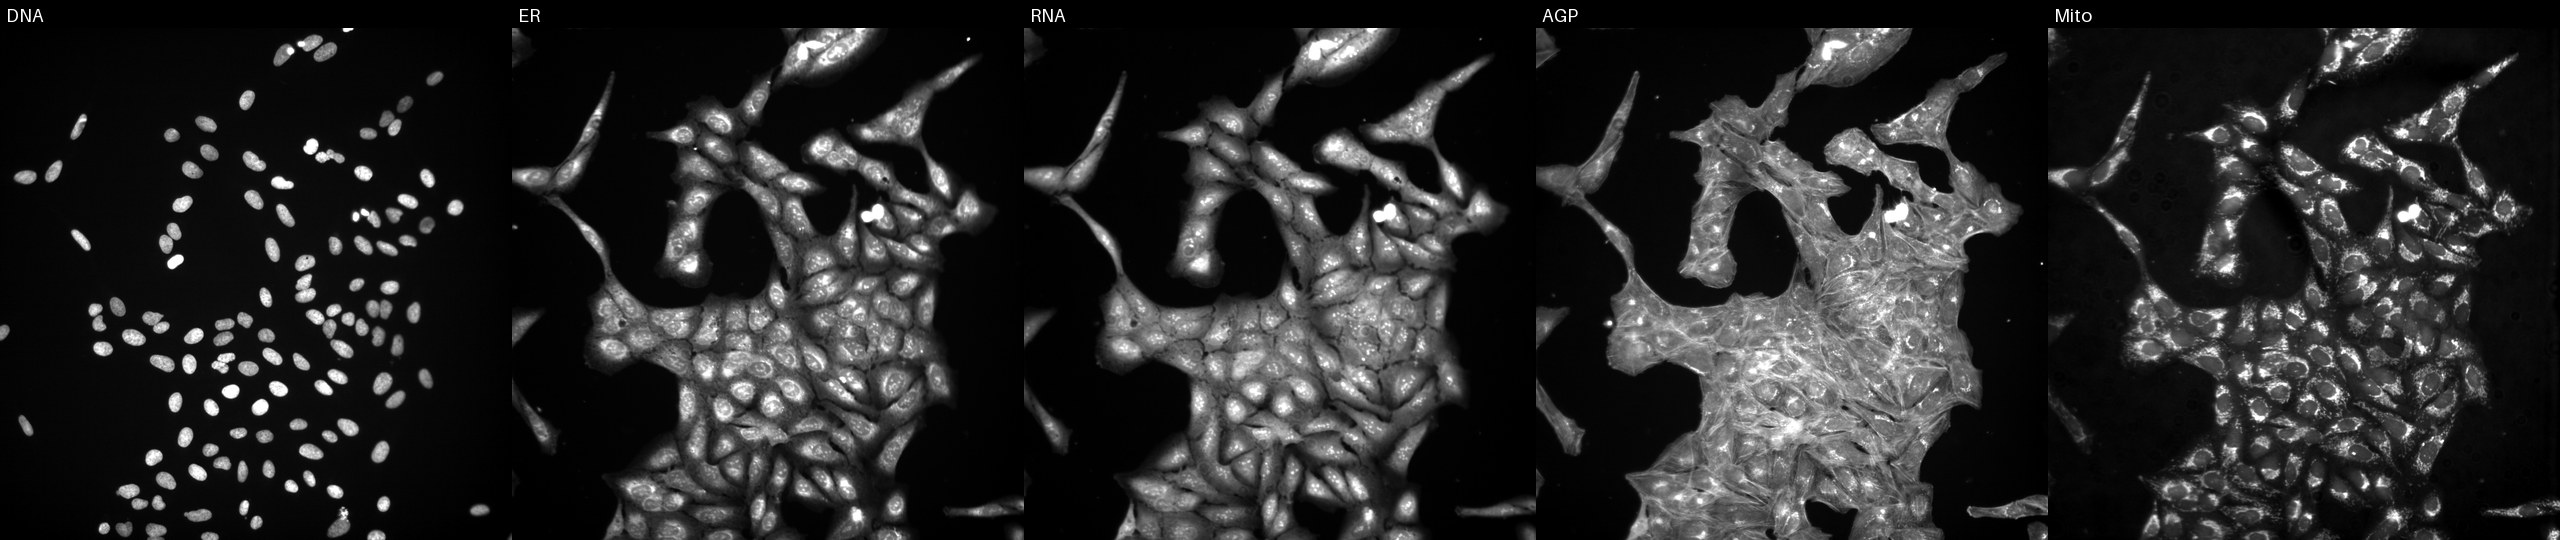
Panels show, left to right, Hoechst 33342, concanavalin A, SYTO 14, phalloidin and WGA, MitoTracker. U2OS osteosarcoma cells treated with a small-molecule compound (InChIKey YMDXSGBNCBQYGC-UHFFFAOYSA-N). Cell Painting assay, JUMP-CP dataset.